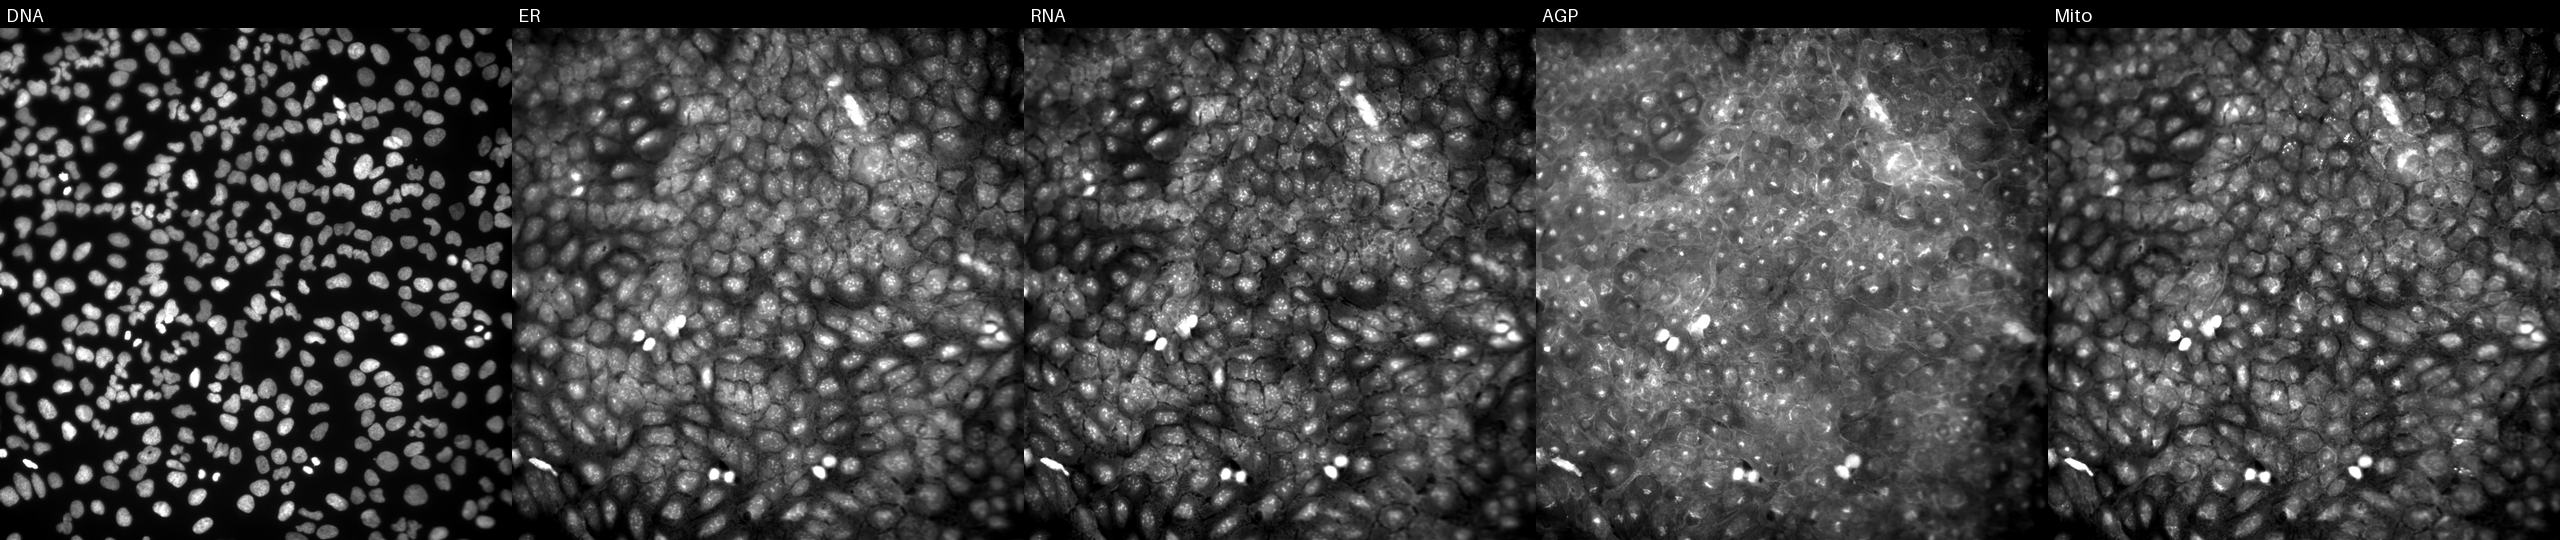
The five panels, left to right, show Hoechst 33342, concanavalin A, SYTO 14, phalloidin and WGA, MitoTracker. U2OS osteosarcoma cells perturbed with a small-molecule compound (InChIKey NZPKKRUMZLQQEX-UHFFFAOYSA-N) (JUMP id JCP2022_062391). Cell Painting assay, JUMP-CP dataset.